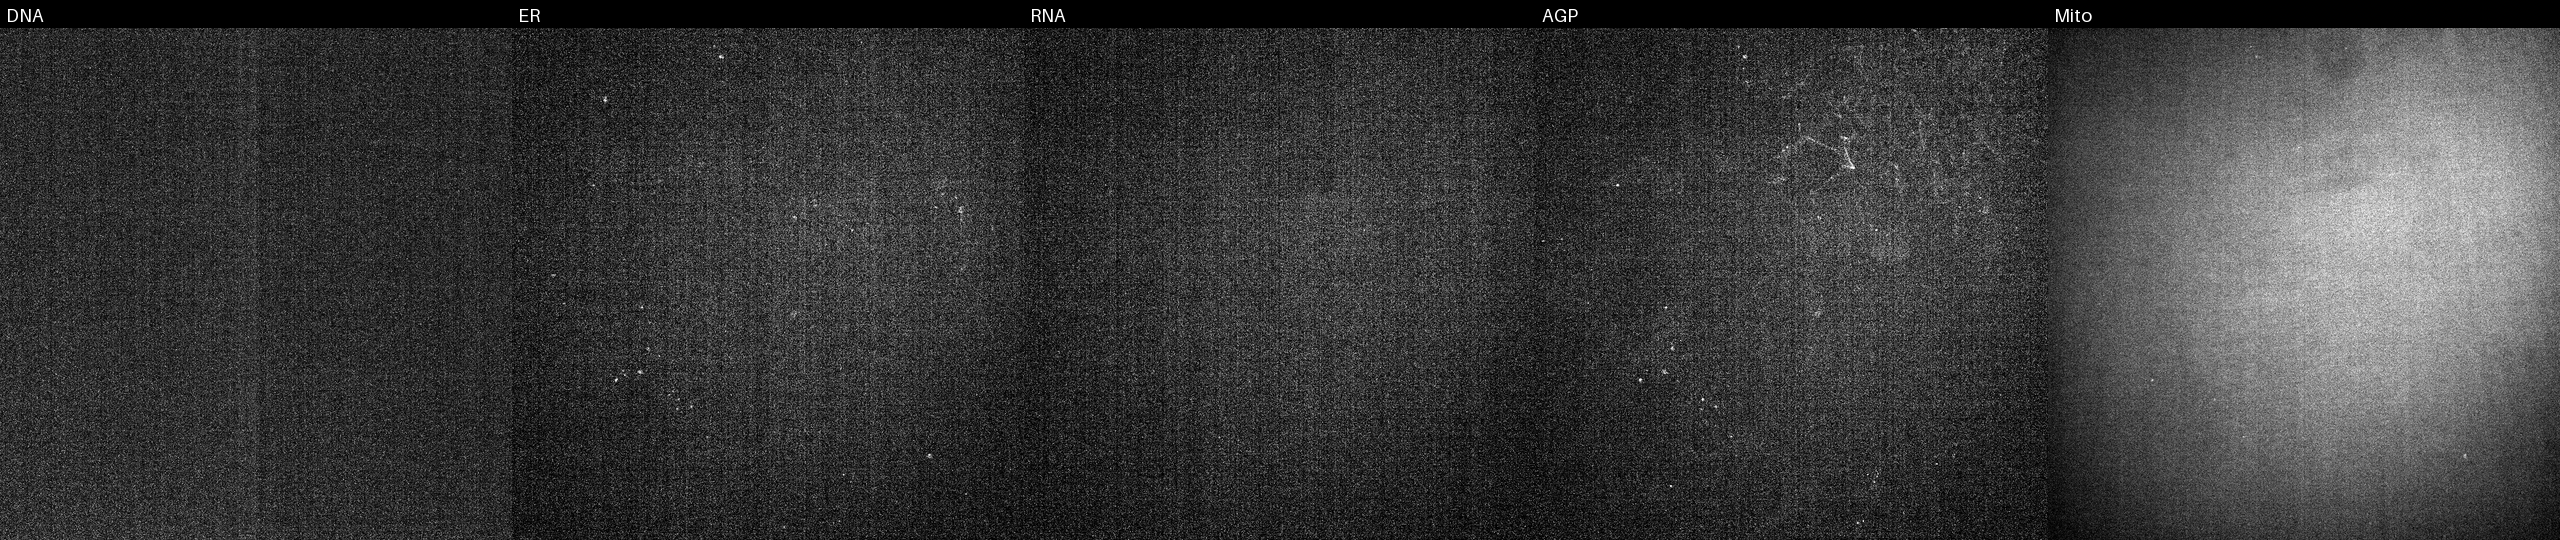
The five panels, left to right, show DNA (nuclei); ER (endoplasmic reticulum); RNA (nucleoli and cytoplasmic RNA); AGP (actin cytoskeleton, Golgi, and plasma membrane); Mito (mitochondria). U2OS osteosarcoma cells with an unidentified perturbation (not annotated in JUMP metadata). Cell Painting assay, JUMP-CP dataset. Source 2, plate 1053599503, well H14.